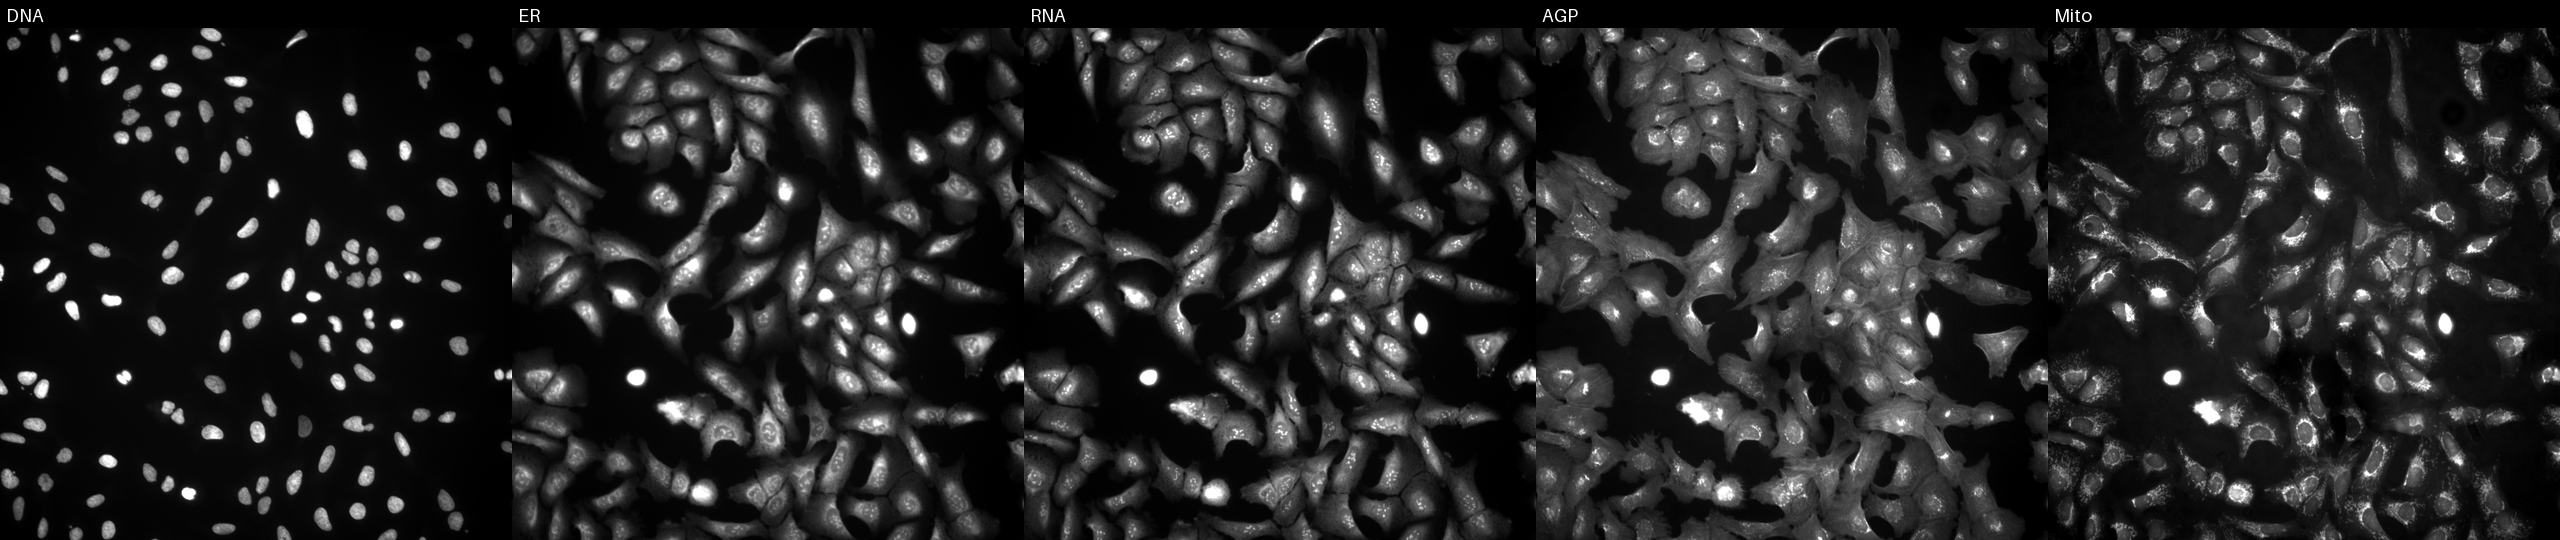
Five-channel Cell Painting image of U2OS cells transduced with an ORF construct for IGHM (JUMP id JCP2022_914475). From left to right: DNA, ER, RNA, AGP, and Mito. Source 4, plate BR00124790, well F07.